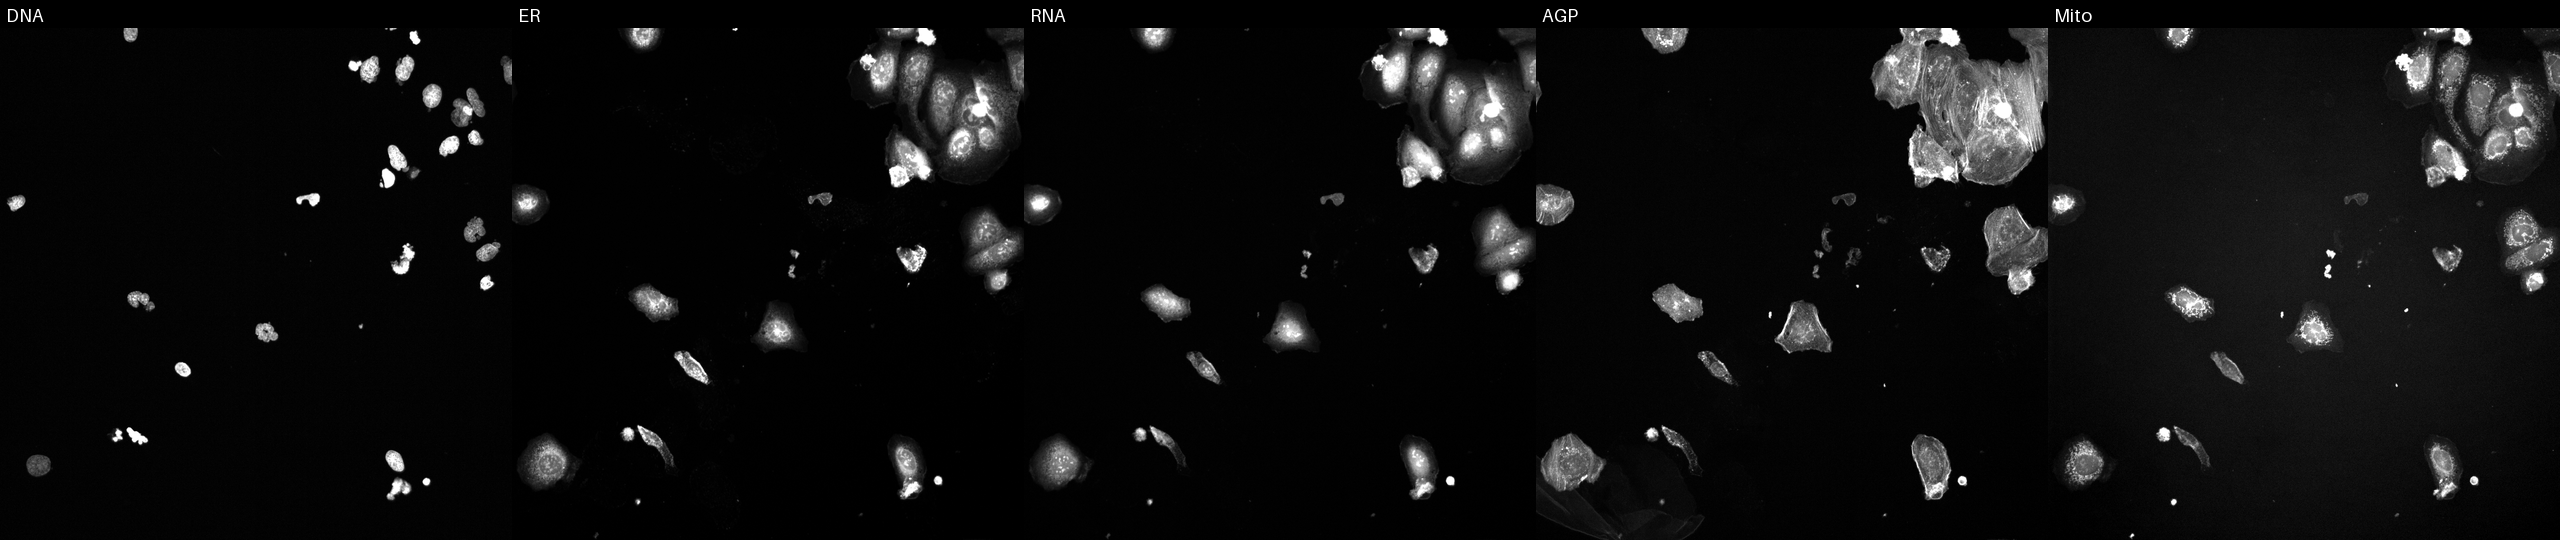
This image strip shows the five Cell Painting channels for a single field of U2OS cells perturbed with a small-molecule compound (InChIKey CMYHZFCJPORPHY-UHFFFAOYSA-N) (JUMP id JCP2022_012198). From left to right: Hoechst 33342, concanavalin A, SYTO 14, phalloidin and WGA, MitoTracker.